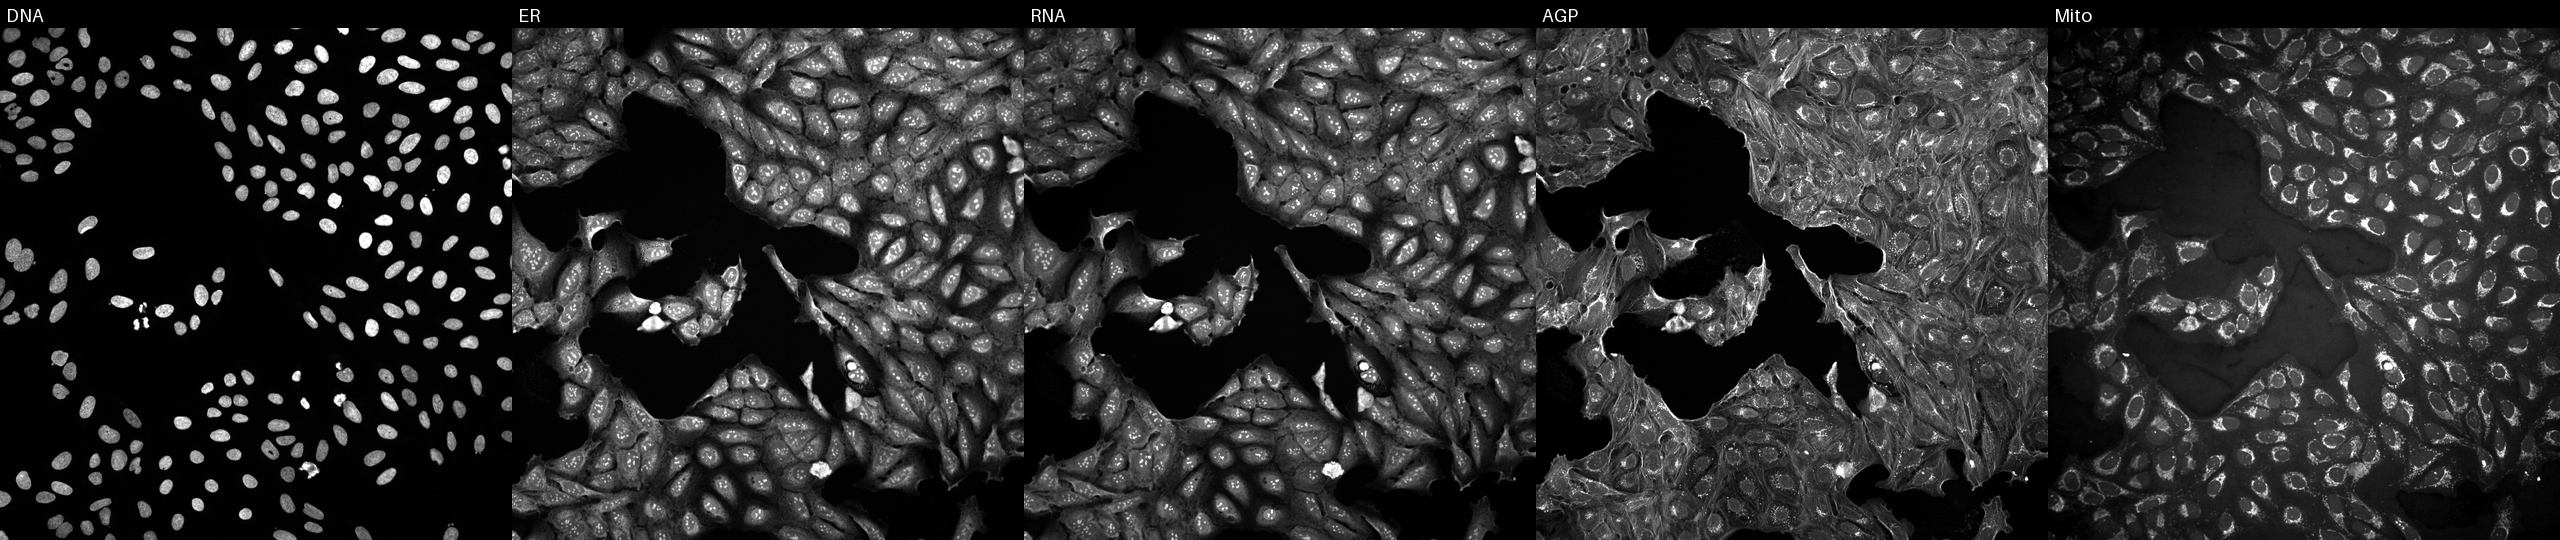
This image strip shows the five Cell Painting channels for a single field of U2OS cells exposed to a small-molecule compound (InChIKey GEWFRDAEXGMXHD-UHFFFAOYSA-N) [SMILES: COc1ccc(C2CN(c3cc(C)nc(N(C)C)n3)C3C4CCN(CC4)C23)cc1]. Channels (left→right): Hoechst 33342, concanavalin A, SYTO 14, phalloidin and WGA, MitoTracker.